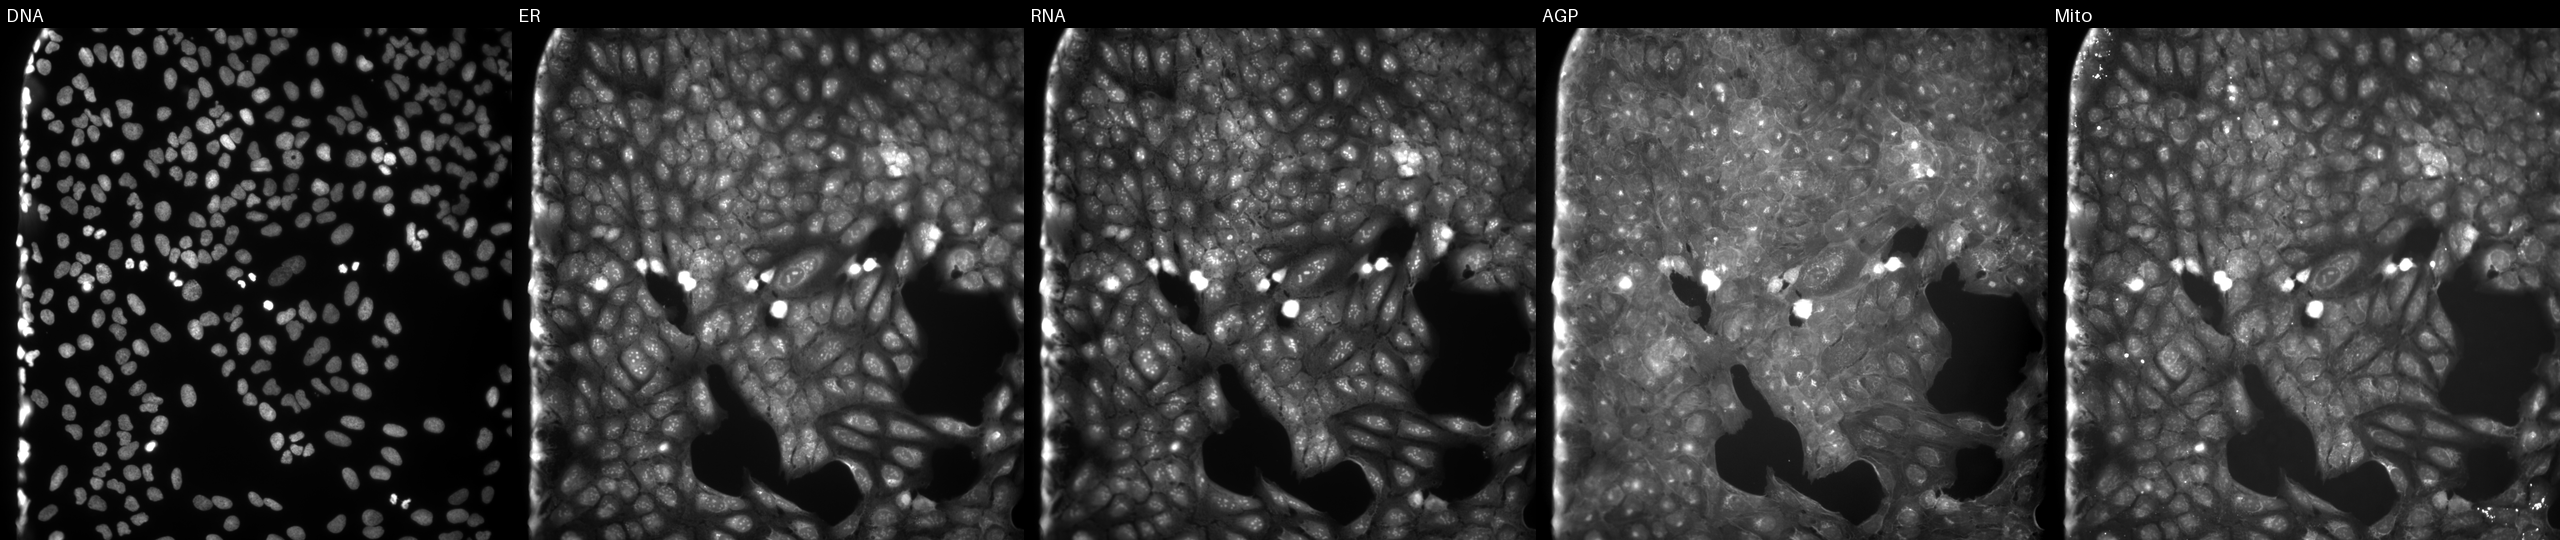
JUMP Cell Painting — COMPOUND plate. U2OS cells treated with a small-molecule compound (InChIKey RXVLZEXXWVDBFY-UHFFFAOYSA-N) [SMILES: CCOC(=O)c1oc2ccc(OC)cc2c1CSc1ccccn1]. Panels show, left to right, DNA, ER, RNA, AGP, and Mito.